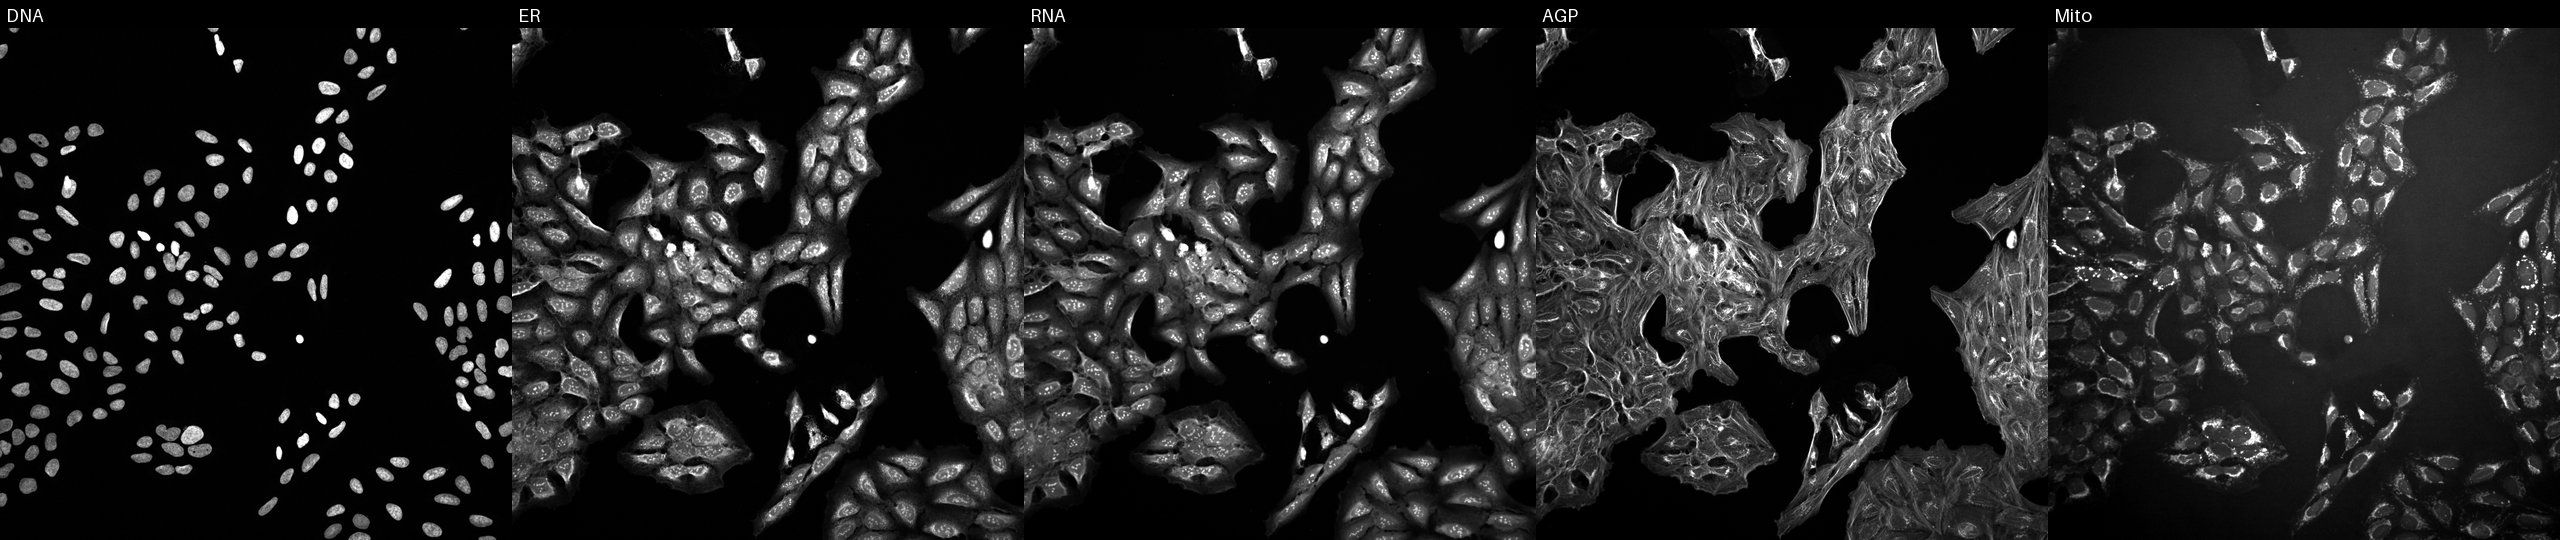
Channels (left→right): DNA (nuclei); ER (endoplasmic reticulum); RNA (nucleoli and cytoplasmic RNA); AGP (actin cytoskeleton, Golgi, and plasma membrane); Mito (mitochondria). U2OS osteosarcoma cells treated with a small-molecule compound (InChIKey QFWCYNPOPKQOKV-UHFFFAOYSA-N) (JUMP id JCP2022_073156). Cell Painting assay, JUMP-CP dataset.